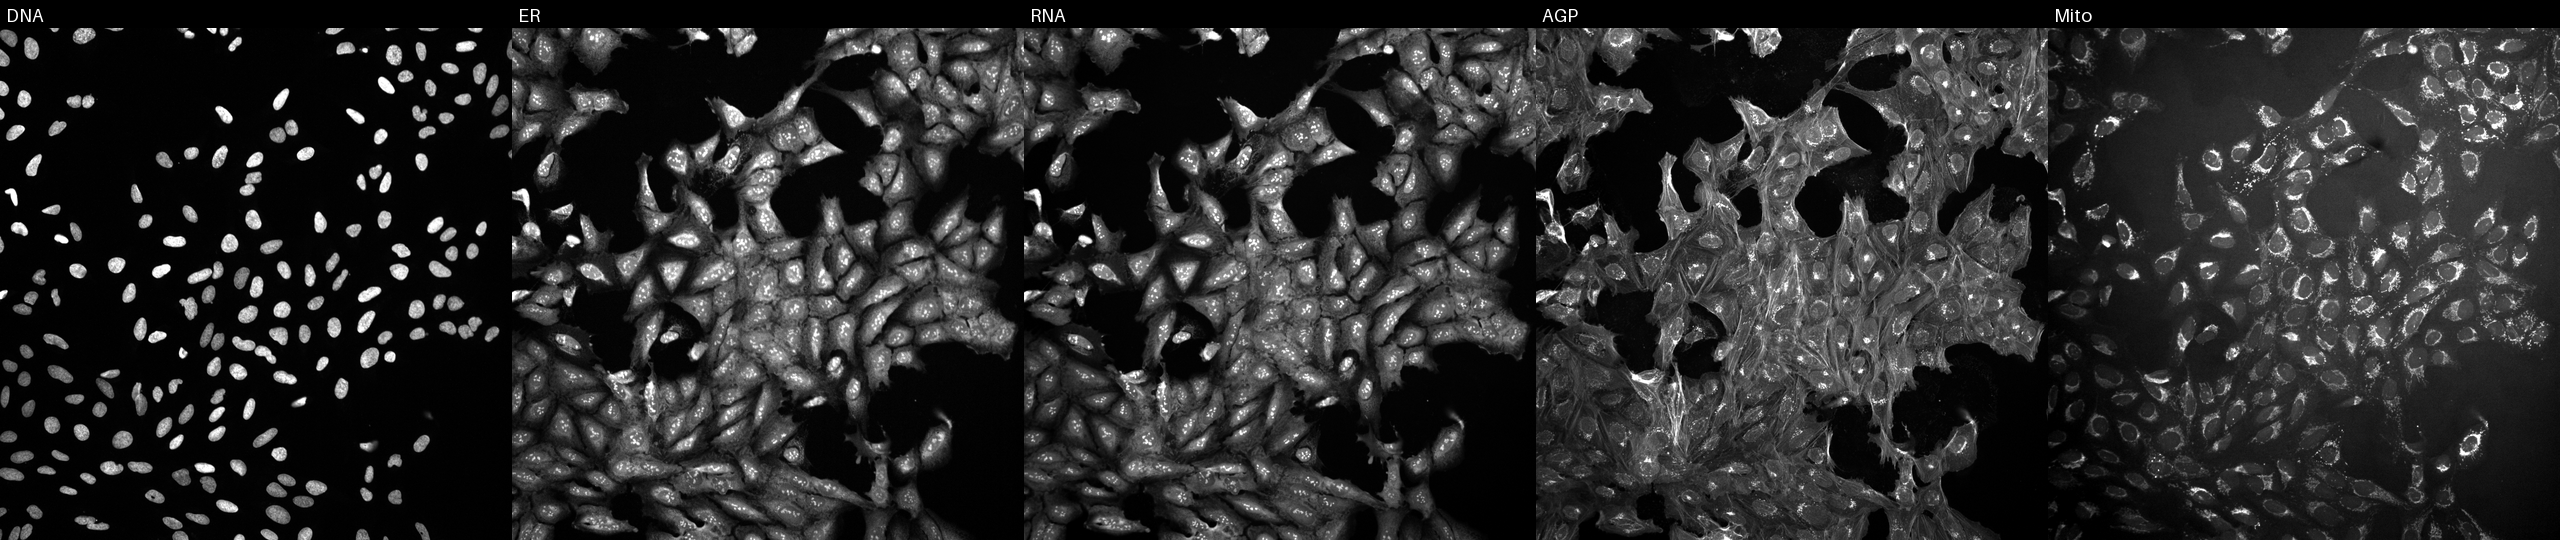
Panels show, left to right, DNA (nuclei); ER (endoplasmic reticulum); RNA (nucleoli and cytoplasmic RNA); AGP (actin cytoskeleton, Golgi, and plasma membrane); Mito (mitochondria). U2OS osteosarcoma cells treated with a small-molecule compound (InChIKey KPQHXUSUZRMXRV-UHFFFAOYSA-N) (JUMP id JCP2022_046176). Cell Painting assay, JUMP-CP dataset.